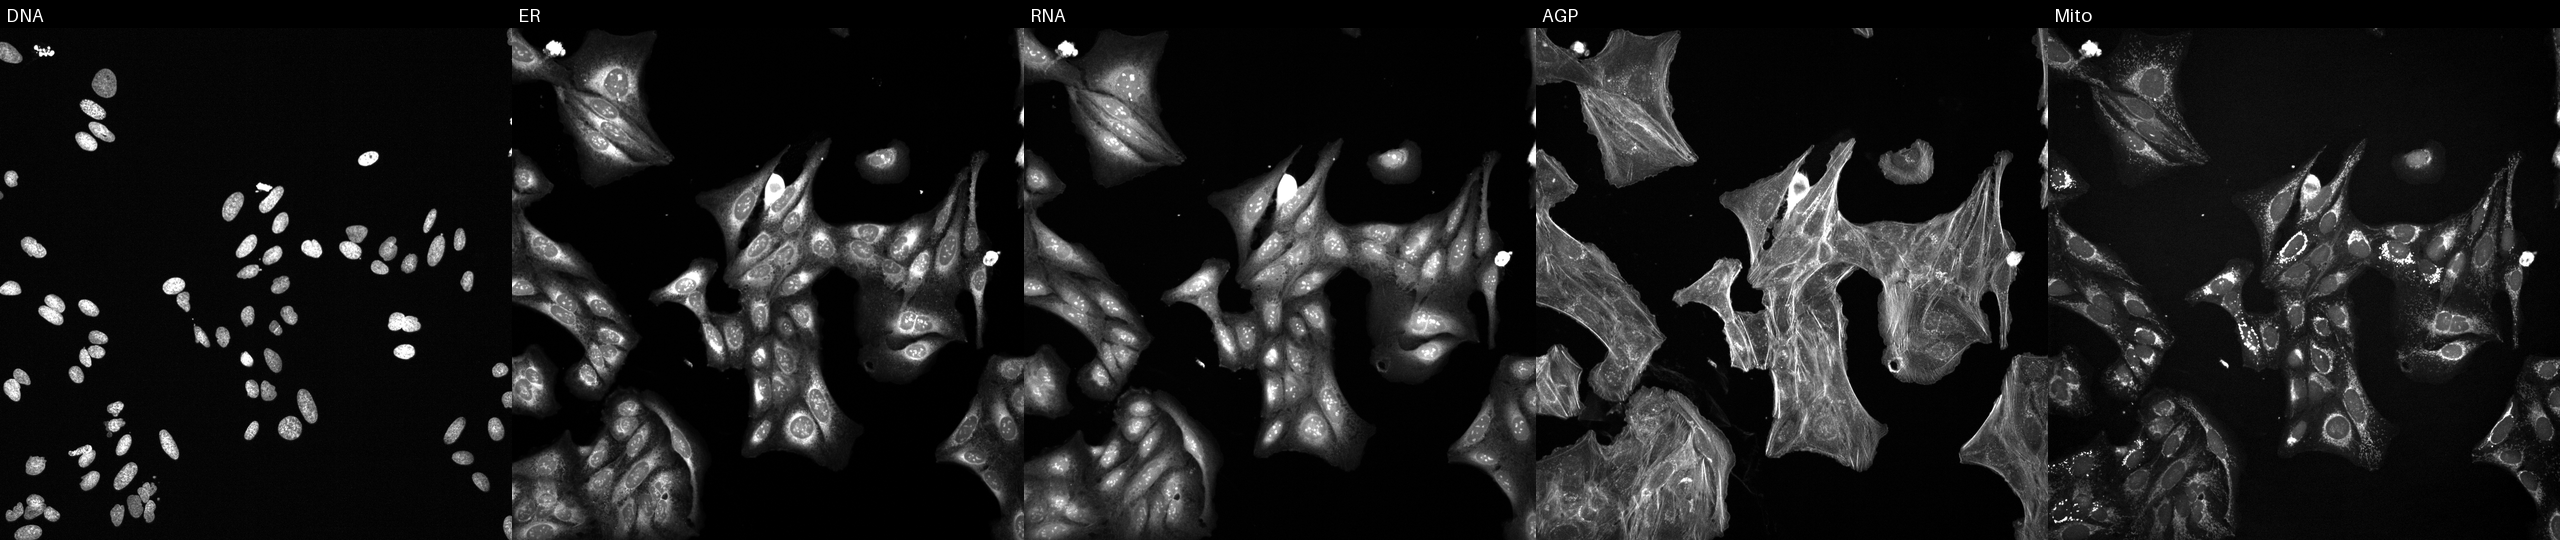
JUMP Cell Painting — TARGET2 plate. U2OS cells treated with a small-molecule compound (InChIKey PMXCMJLOPOFPBT-UHFFFAOYSA-N). Panels show, left to right, DNA (nuclei); ER (endoplasmic reticulum); RNA (nucleoli and cytoplasmic RNA); AGP (actin cytoskeleton, Golgi, and plasma membrane); Mito (mitochondria). Source 6, plate 110000293081, well M04.